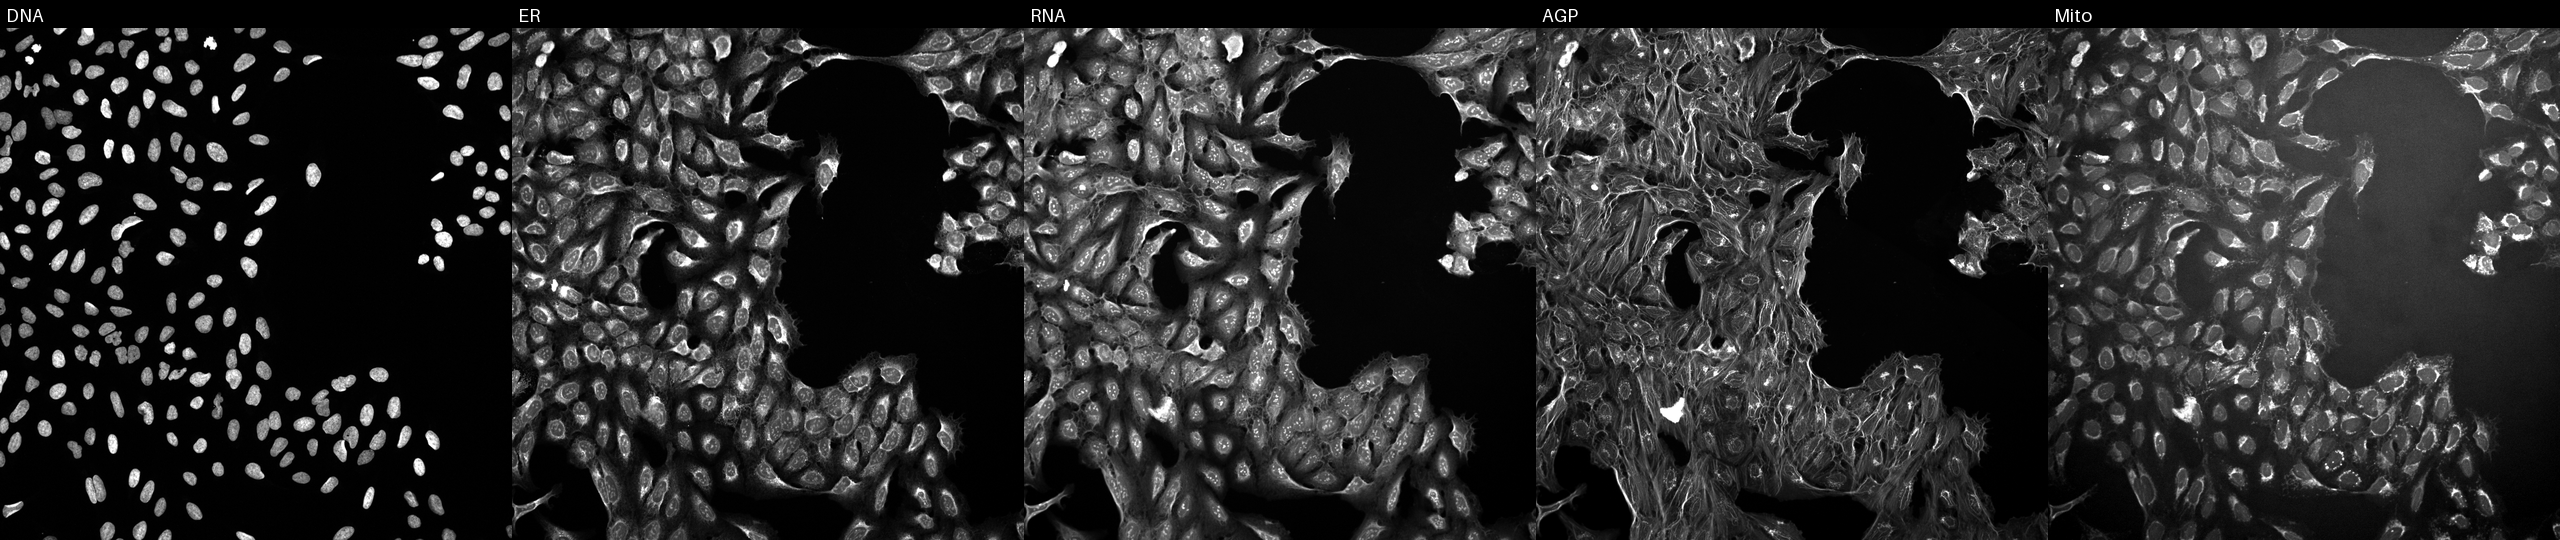
High-content fluorescence microscopy (Cell Painting). Cell line: U2OS. Perturbation: treated with DMSO vehicle only (negative control) (JUMP id JCP2022_033924). Channels (left→right): DNA (nuclei); ER (endoplasmic reticulum); RNA (nucleoli and cytoplasmic RNA); AGP (actin cytoskeleton, Golgi, and plasma membrane); Mito (mitochondria). Source 10, plate Dest210531-152324, well P02.